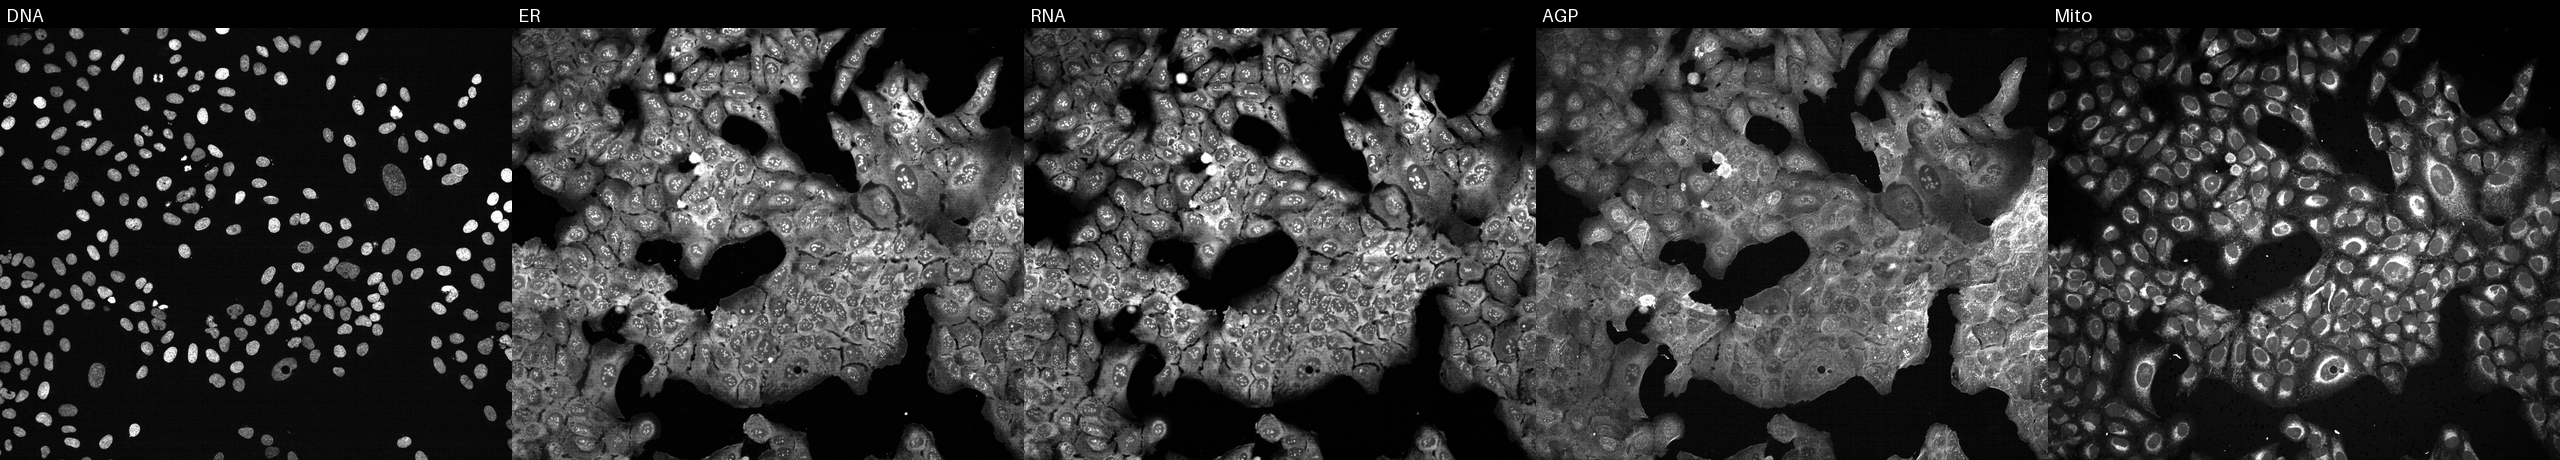
JUMP Cell Painting — CRISPR plate. U2OS cells CRISPR-edited to disrupt DHX30. The five panels, left to right, show DNA (nuclei); ER (endoplasmic reticulum); RNA (nucleoli and cytoplasmic RNA); AGP (actin cytoskeleton, Golgi, and plasma membrane); Mito (mitochondria).